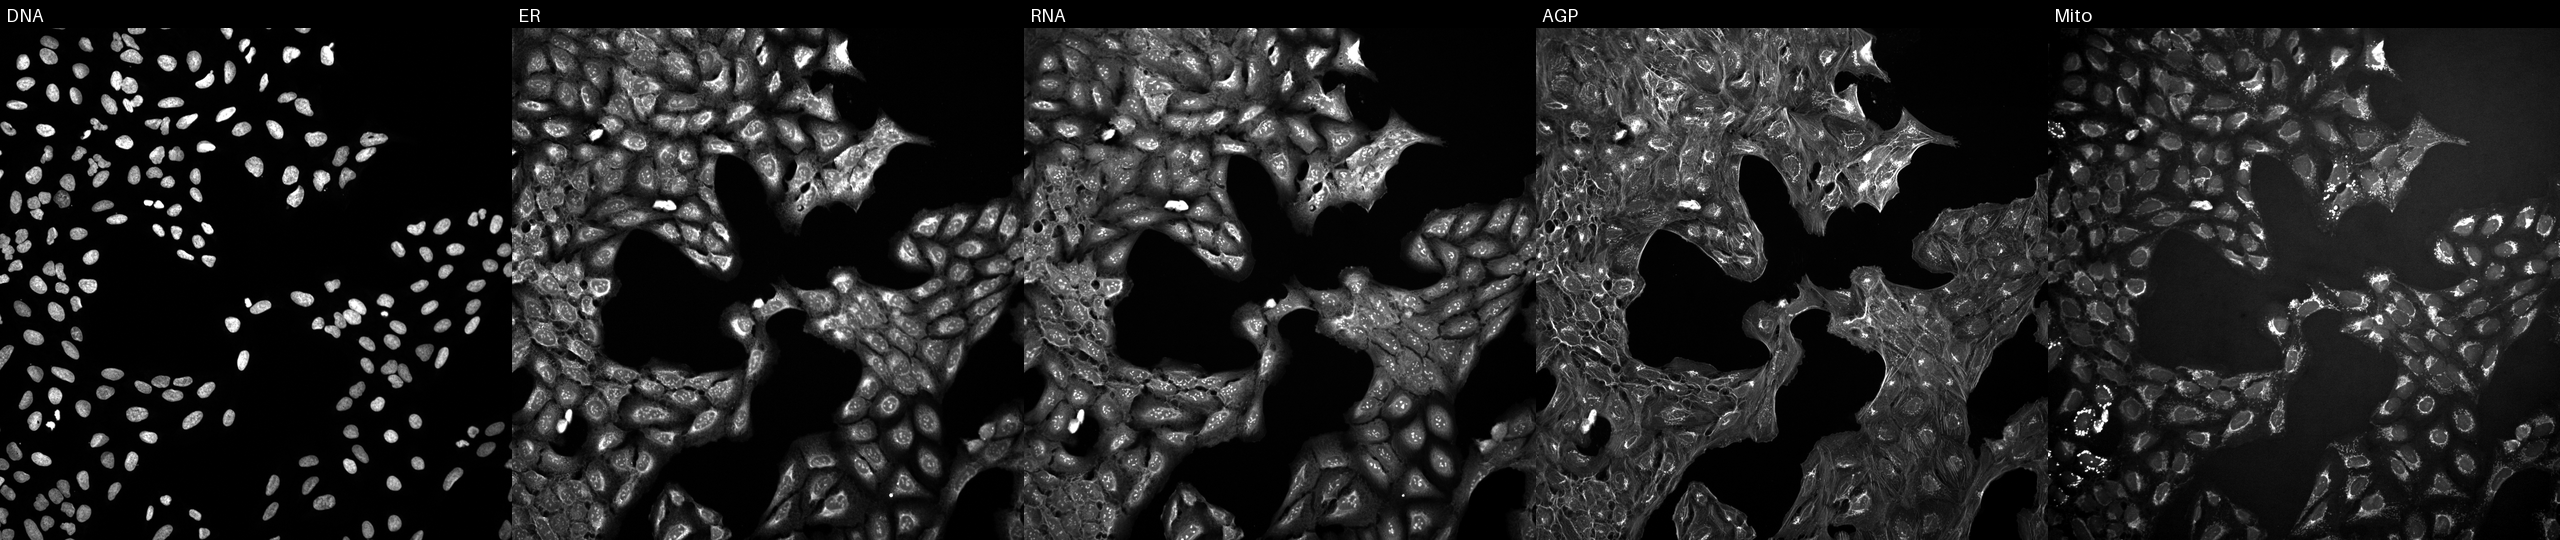
U2OS cells, Cell Painting assay, treated with DMSO vehicle only (negative control). From left to right: Hoechst 33342, concanavalin A, SYTO 14, phalloidin and WGA, MitoTracker. Each panel is percentile-stretched 16-bit fluorescence. Source 10, plate Dest210531-152324, well A23.